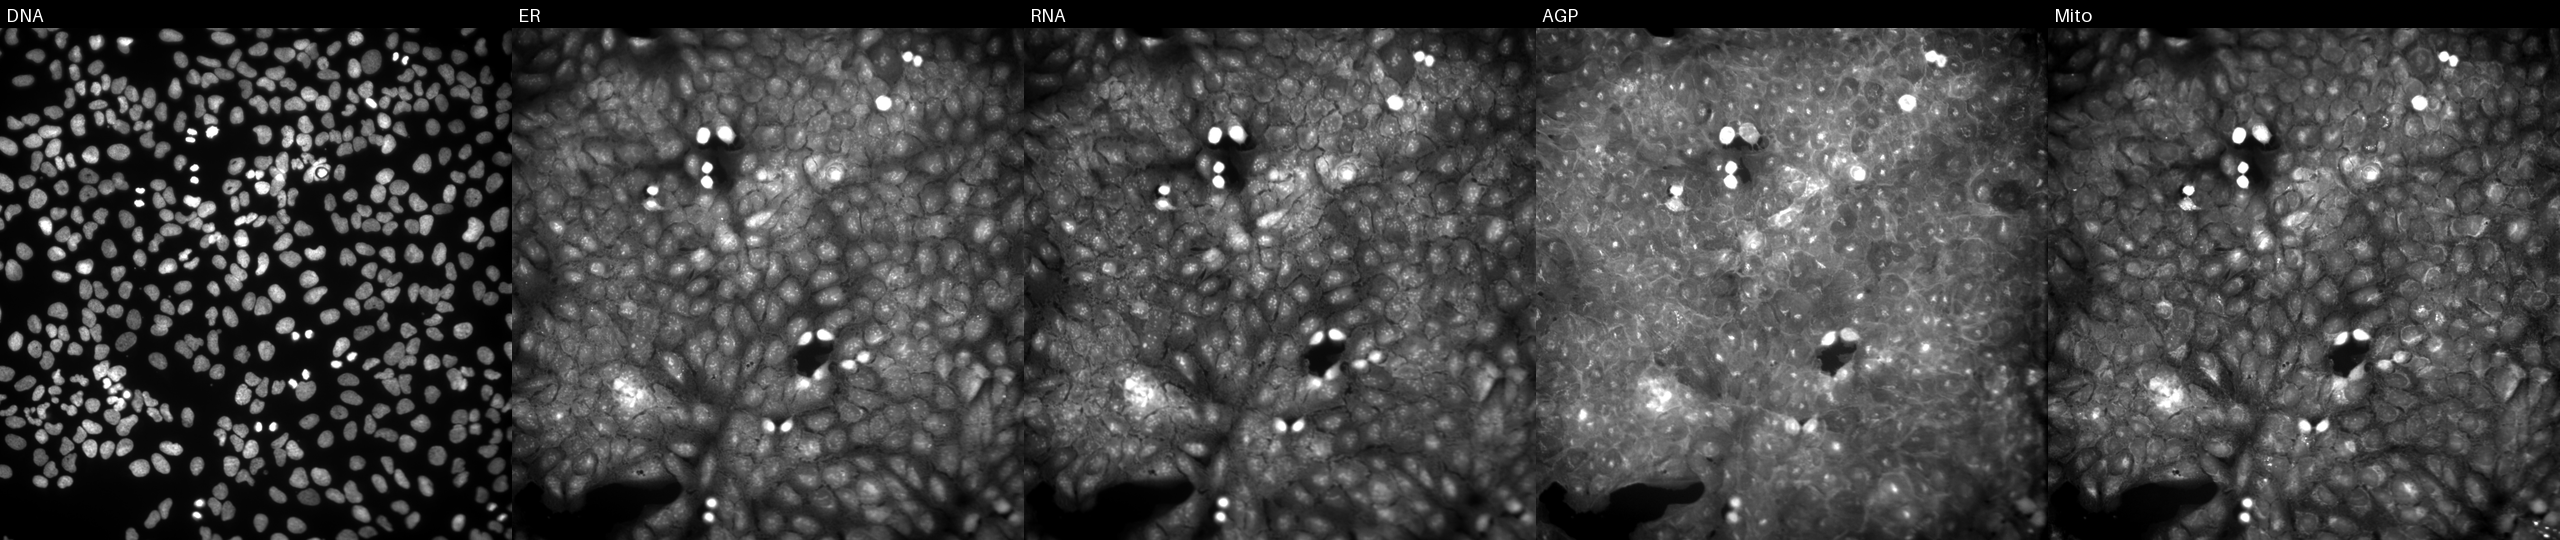
JUMP Cell Painting — COMPOUND plate. U2OS cells treated with a small-molecule compound (InChIKey NKKZIQKCPFGHBK-UHFFFAOYSA-N) (JUMP id JCP2022_059609). Panels show, left to right, Hoechst 33342, concanavalin A, SYTO 14, phalloidin and WGA, MitoTracker.